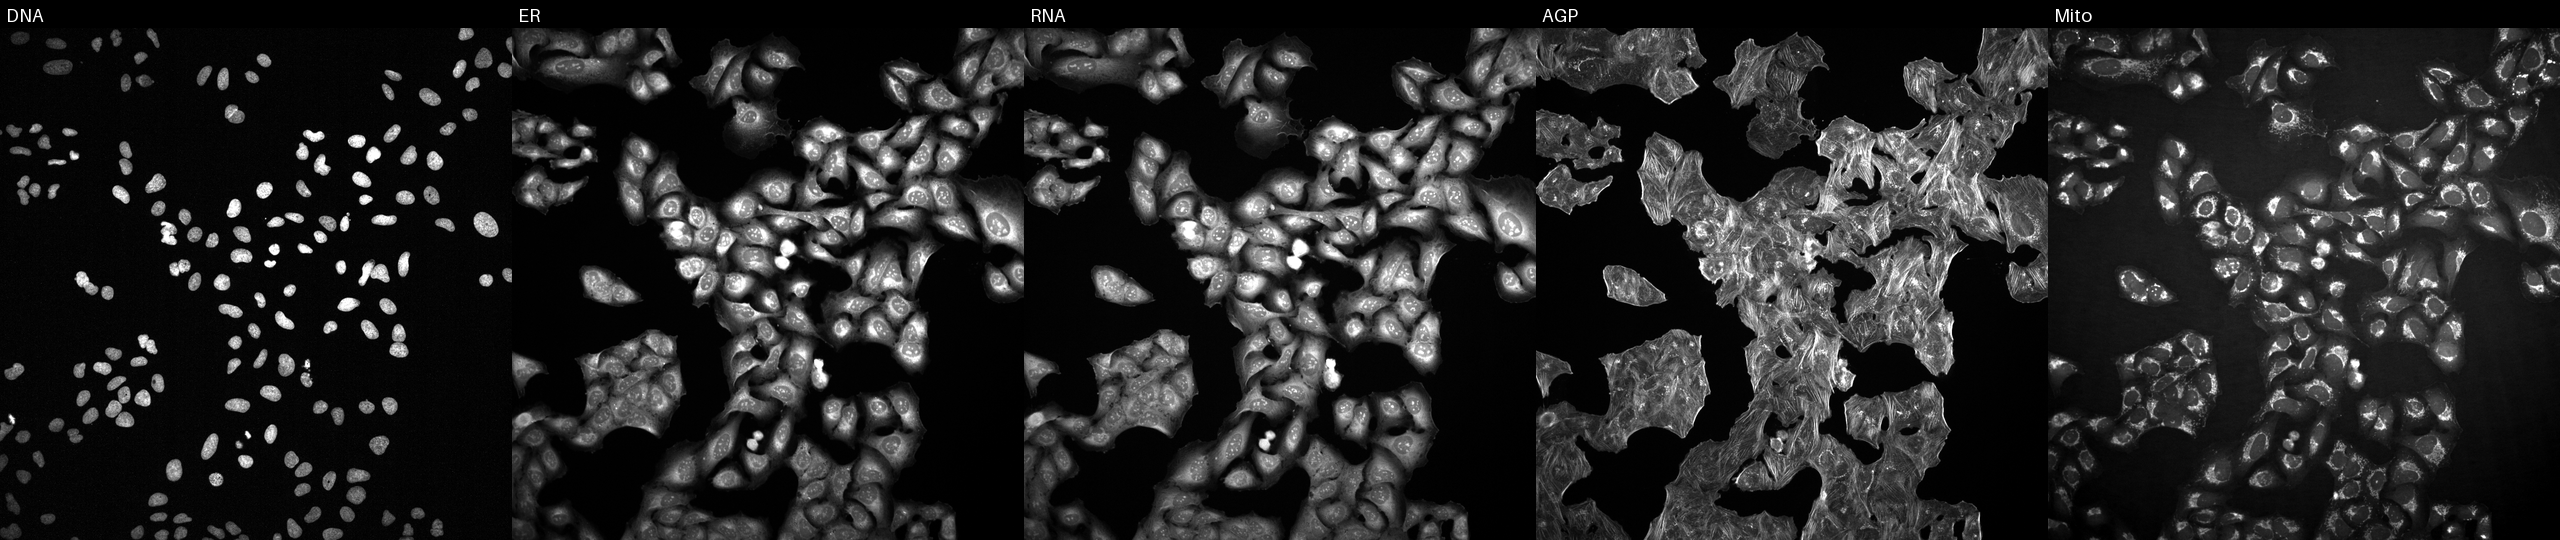
From left to right: Hoechst 33342, concanavalin A, SYTO 14, phalloidin and WGA, MitoTracker. U2OS osteosarcoma cells treated with NVS-PAK1-1 (positive-control compound) (JUMP id JCP2022_064022). Cell Painting assay, JUMP-CP dataset.